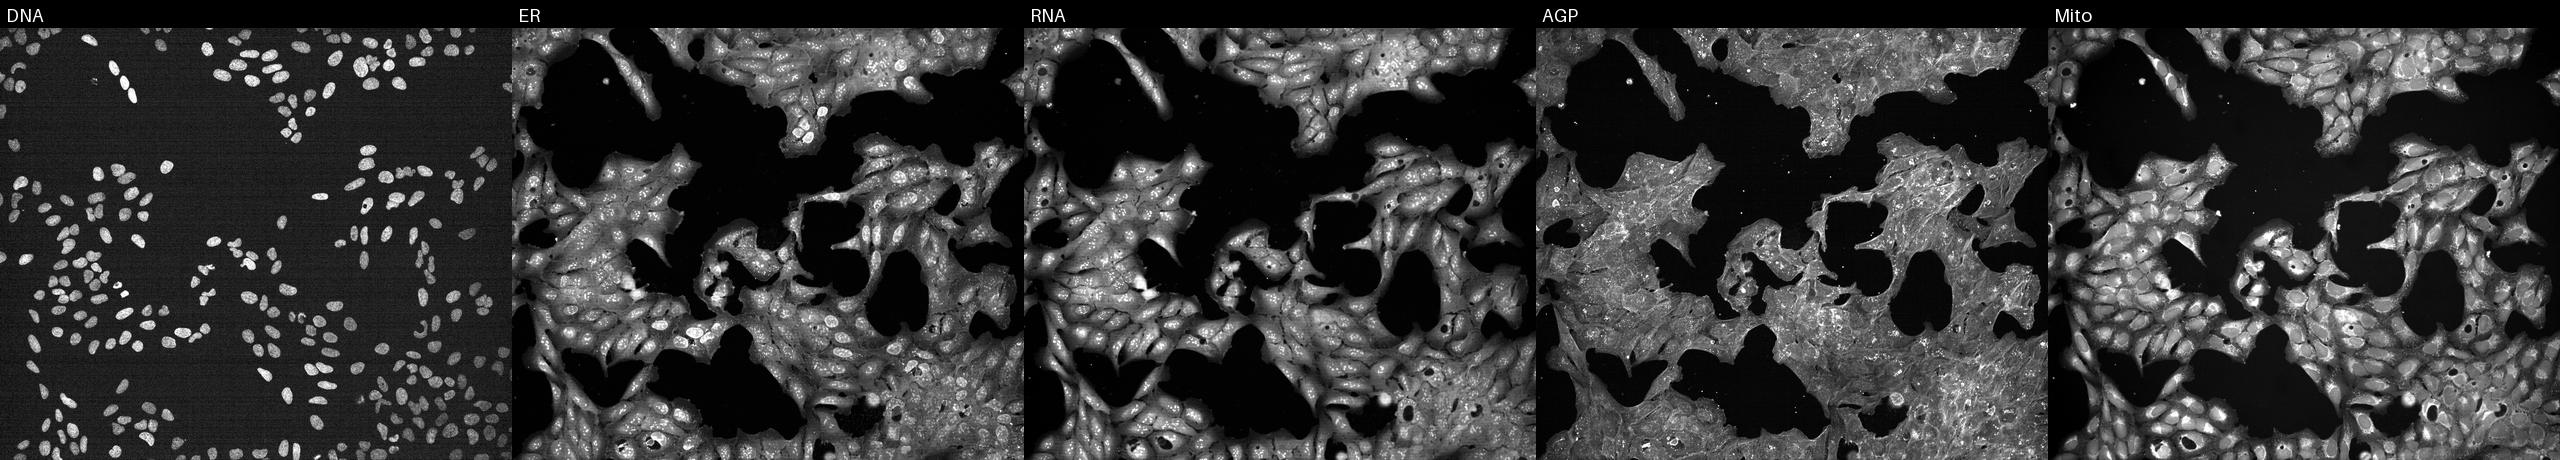
JUMP Cell Painting — TARGET2 plate. U2OS cells perturbed with a small-molecule compound (InChIKey XRKYMMUGXMWDAO-UHFFFAOYSA-N). From left to right: Hoechst 33342, concanavalin A, SYTO 14, phalloidin and WGA, MitoTracker. Source 7, plate CP1-SC1-25, well K15.